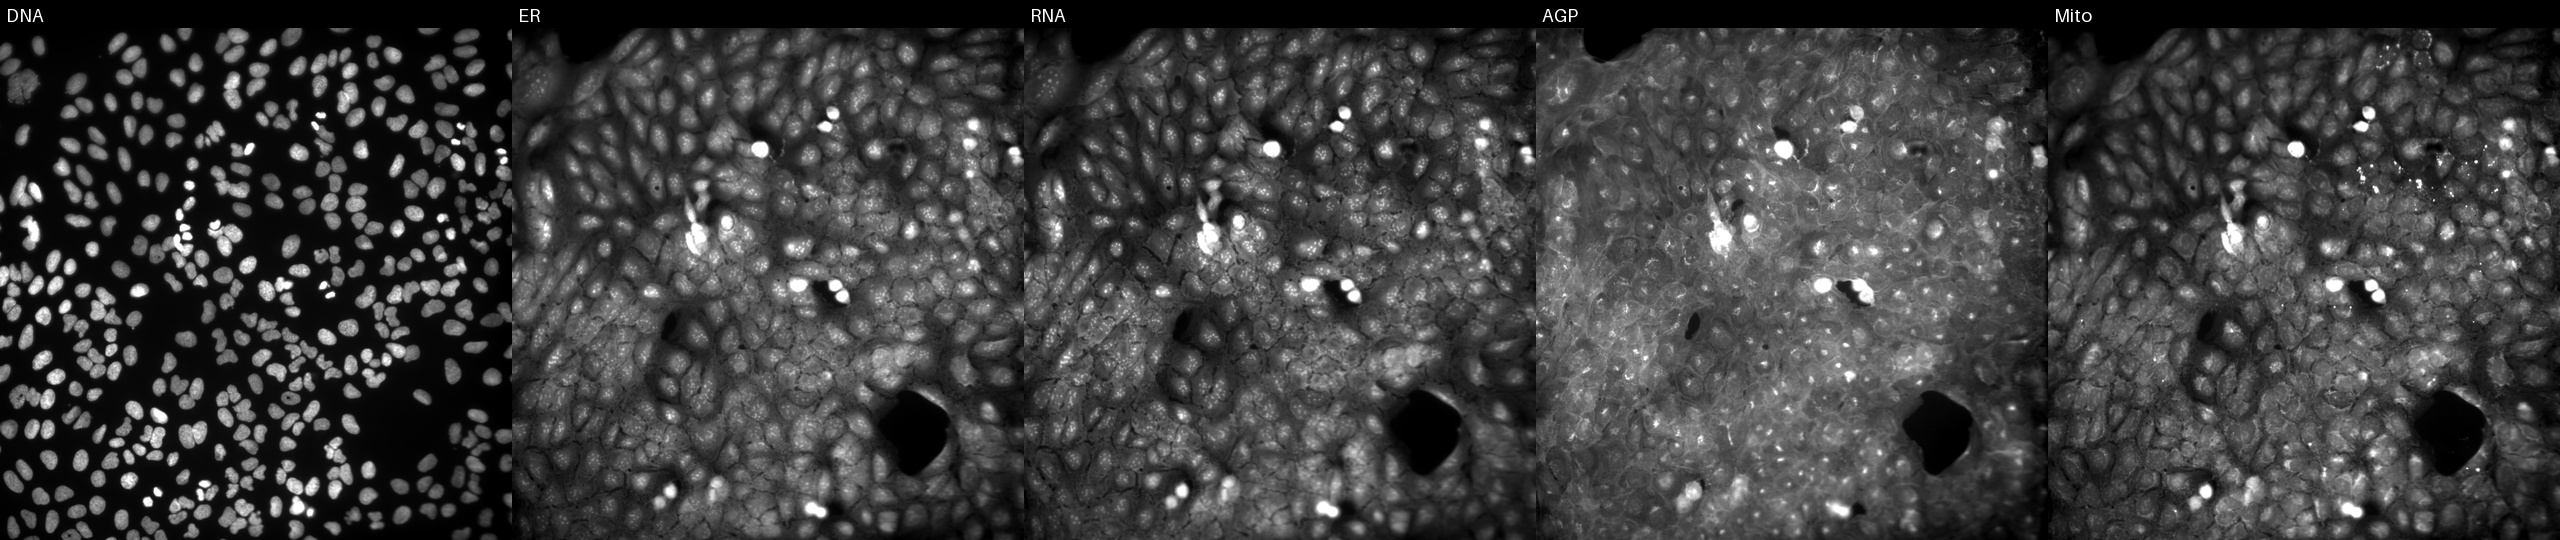
Five-channel Cell Painting image of U2OS cells exposed to a small-molecule compound (InChIKey JLTHDKINJHEGRP-UHFFFAOYSA-N) [SMILES: COc1ccc(OCC(=O)OCCN2C(=O)c3ccccc3C2=O)cc1]. Channels (left→right): DNA (nuclei); ER (endoplasmic reticulum); RNA (nucleoli and cytoplasmic RNA); AGP (actin cytoskeleton, Golgi, and plasma membrane); Mito (mitochondria). Source 9, plate GR00003381, well AB34.